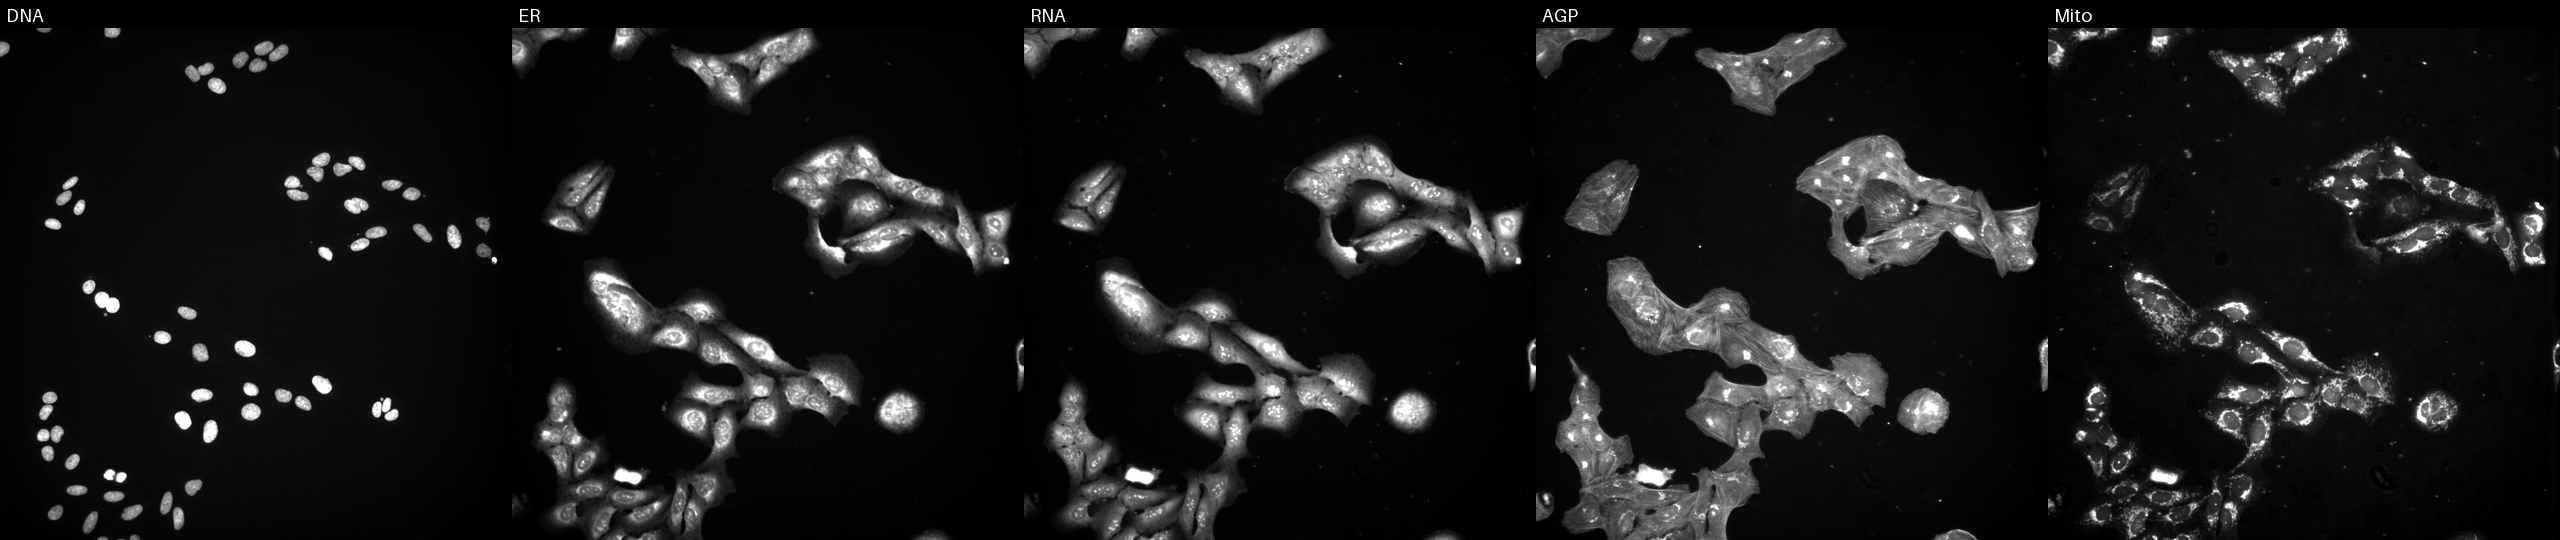
Five-channel Cell Painting image of U2OS cells perturbed with a small-molecule compound (InChIKey AHLUVCHTHNOLTQ-UHFFFAOYSA-N) (JUMP id JCP2022_001432). The five panels, left to right, show Hoechst 33342, concanavalin A, SYTO 14, phalloidin and WGA, MitoTracker.